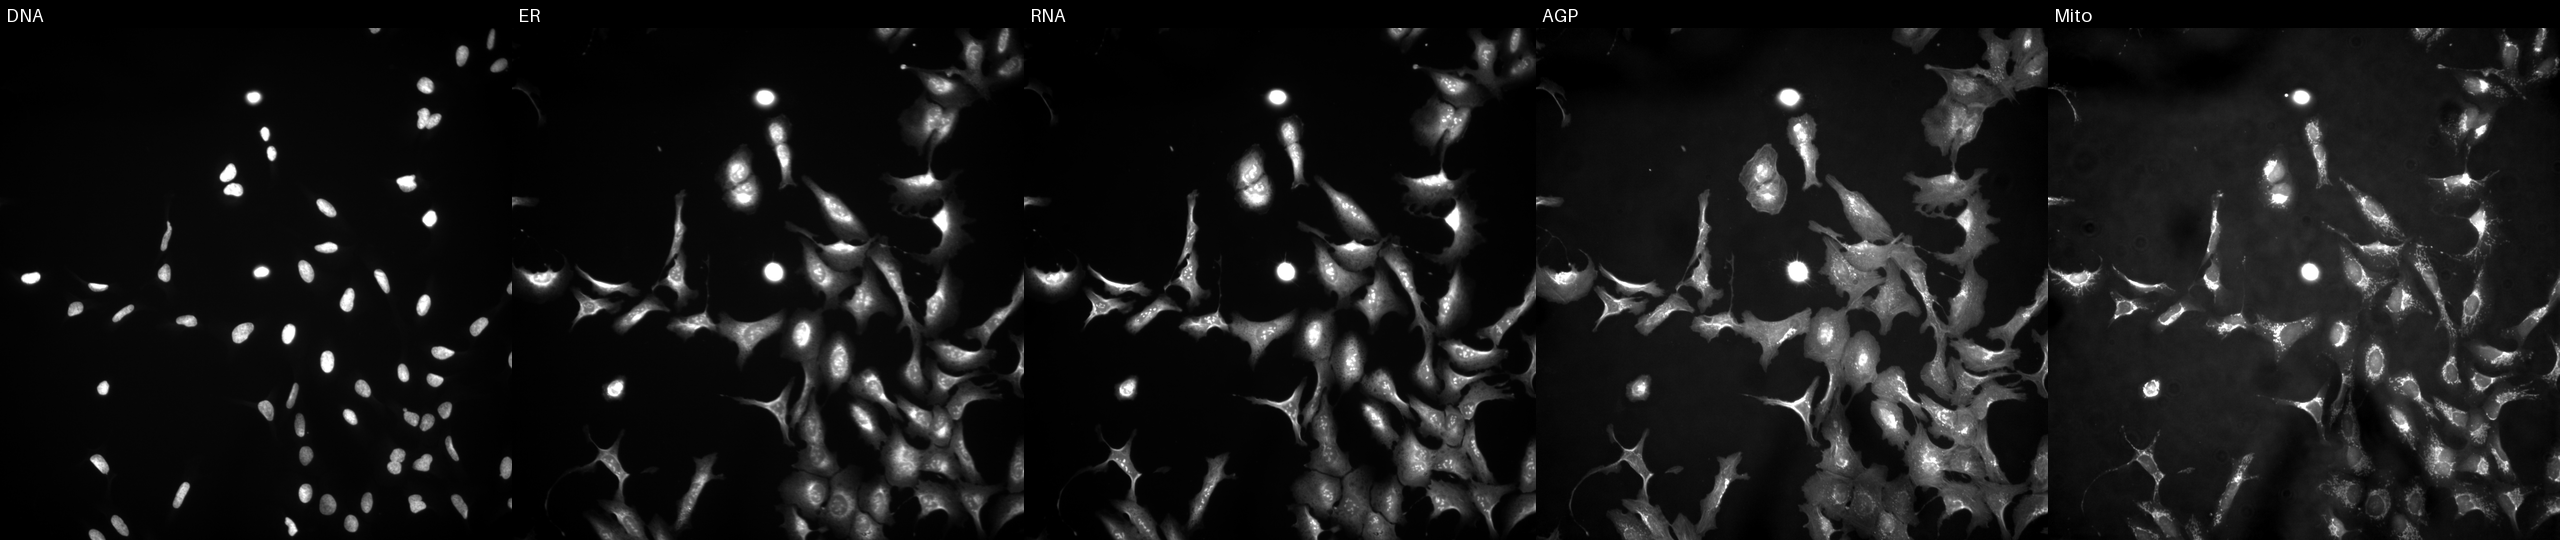
U2OS cells, Cell Painting assay, transduced with an ORF construct for HEY2. Channels (left→right): DNA (nuclei); ER (endoplasmic reticulum); RNA (nucleoli and cytoplasmic RNA); AGP (actin cytoskeleton, Golgi, and plasma membrane); Mito (mitochondria). Each panel is percentile-stretched 16-bit fluorescence. Source 4, plate BR00121543, well P14.